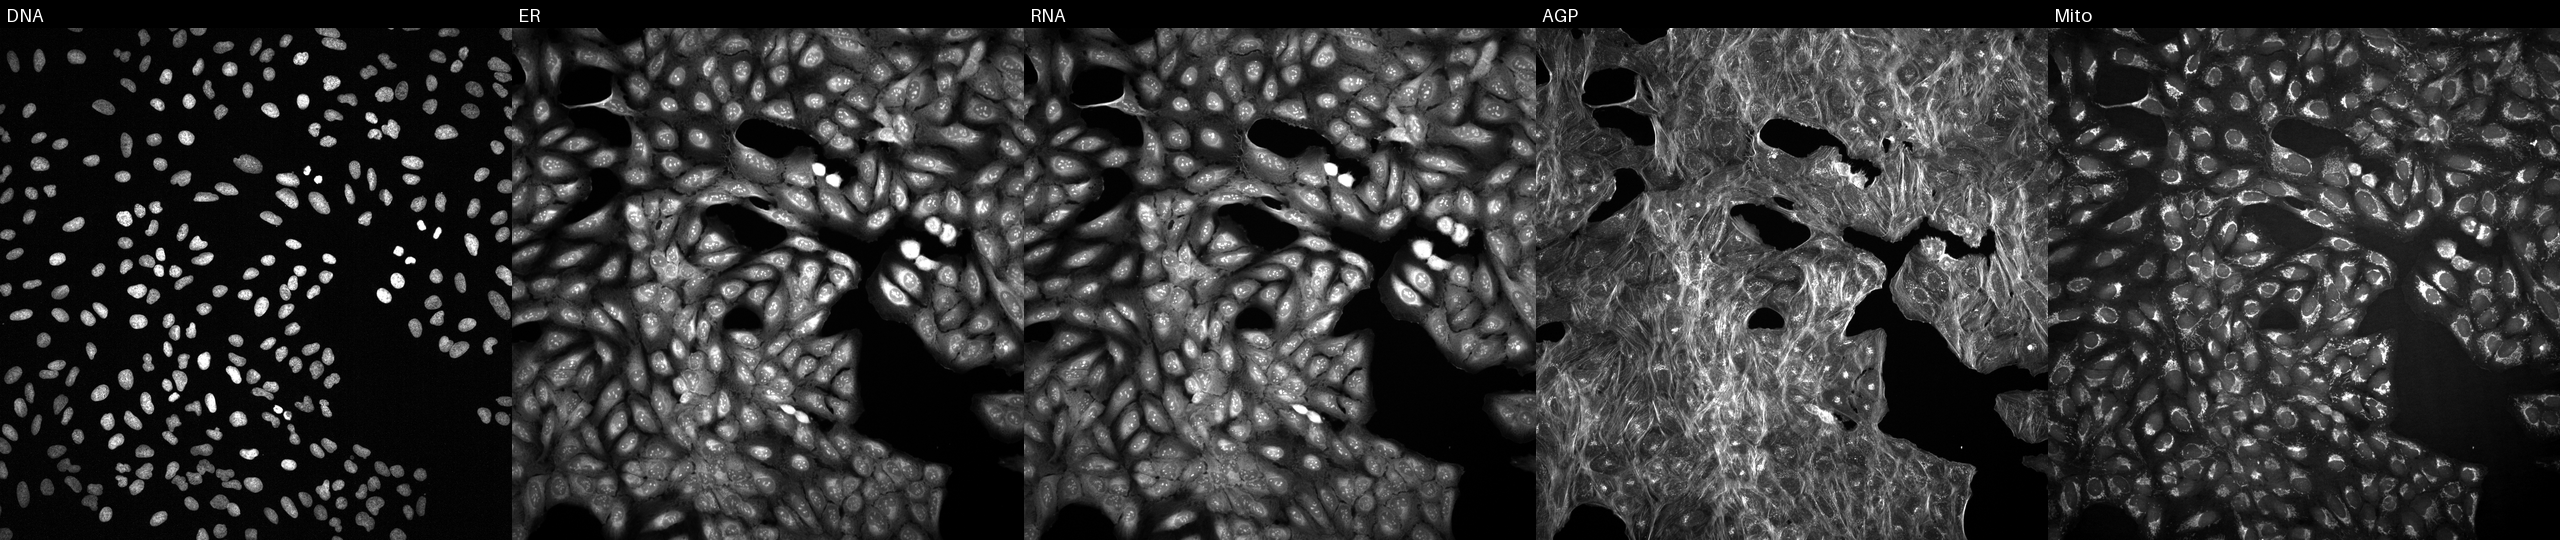
U2OS cells, Cell Painting assay, with an unidentified perturbation (not annotated in JUMP metadata). Channels (left→right): DNA (nuclei); ER (endoplasmic reticulum); RNA (nucleoli and cytoplasmic RNA); AGP (actin cytoskeleton, Golgi, and plasma membrane); Mito (mitochondria). Each panel is percentile-stretched 16-bit fluorescence. Source 2, plate 1053601763, well D15.